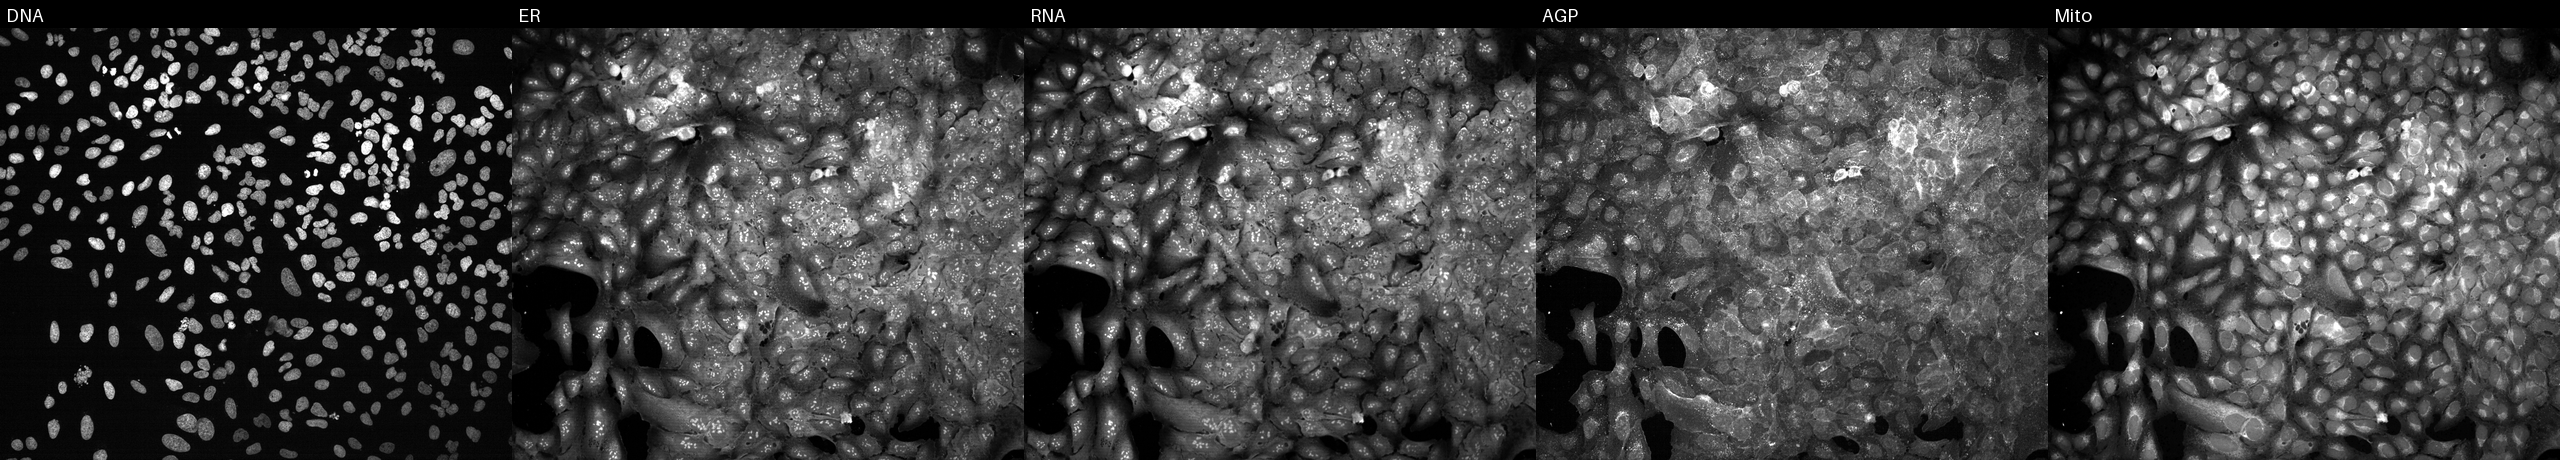
JUMP Cell Painting — CRISPR plate. U2OS cells following CRISPR knockout of PPIL4. From left to right: DNA, ER, RNA, AGP, and Mito. Source 13, plate CP-CC9-R1-01, well L18.